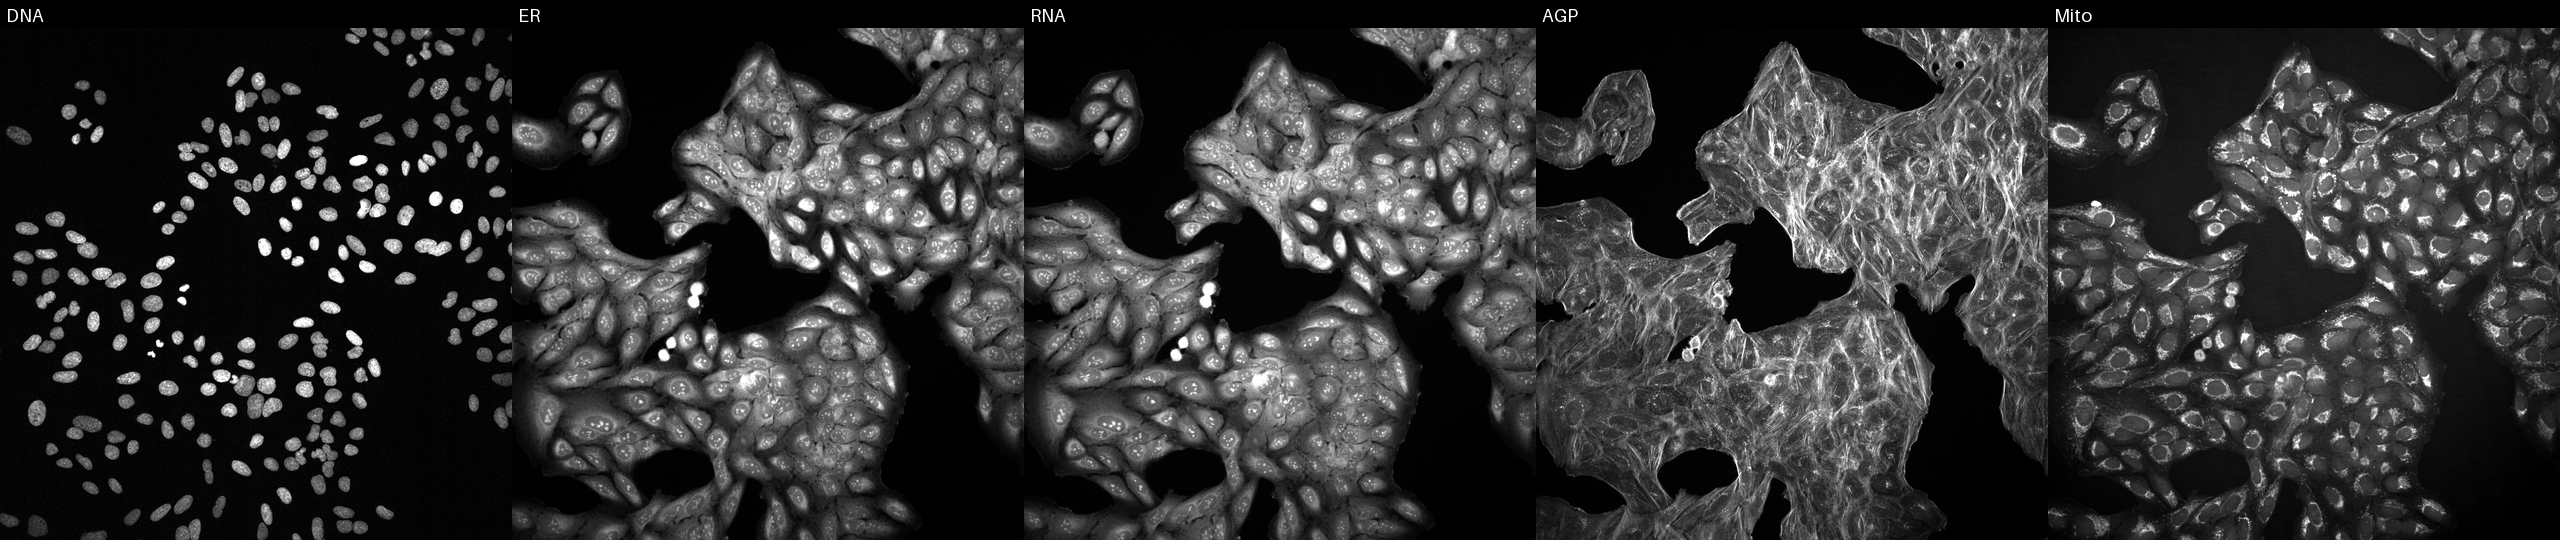
U2OS cells, Cell Painting assay, exposed to a small-molecule compound (InChIKey YDNDLFOXTGVHIB-UHFFFAOYSA-N) (JUMP id JCP2022_107763). Channels (left→right): Hoechst 33342, concanavalin A, SYTO 14, phalloidin and WGA, MitoTracker. Each panel is percentile-stretched 16-bit fluorescence.